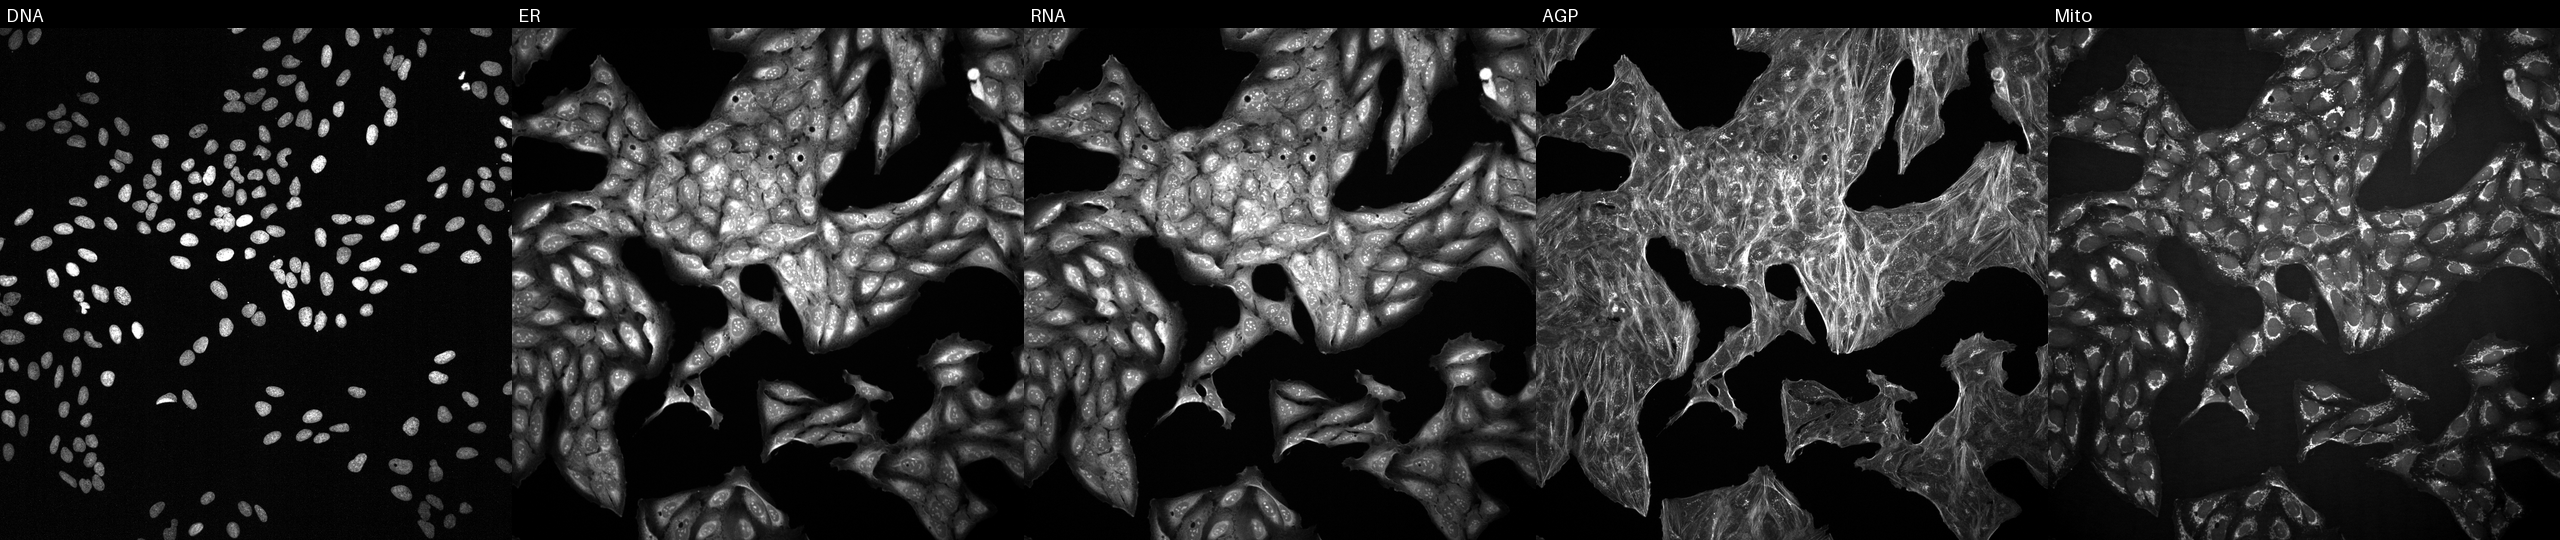
Five-channel Cell Painting image of U2OS cells treated with a small-molecule compound (InChIKey XRKYMMUGXMWDAO-UHFFFAOYSA-N) (JUMP id JCP2022_105539). From left to right: Hoechst 33342, concanavalin A, SYTO 14, phalloidin and WGA, MitoTracker. Source 2, plate 1053600674, well K15.